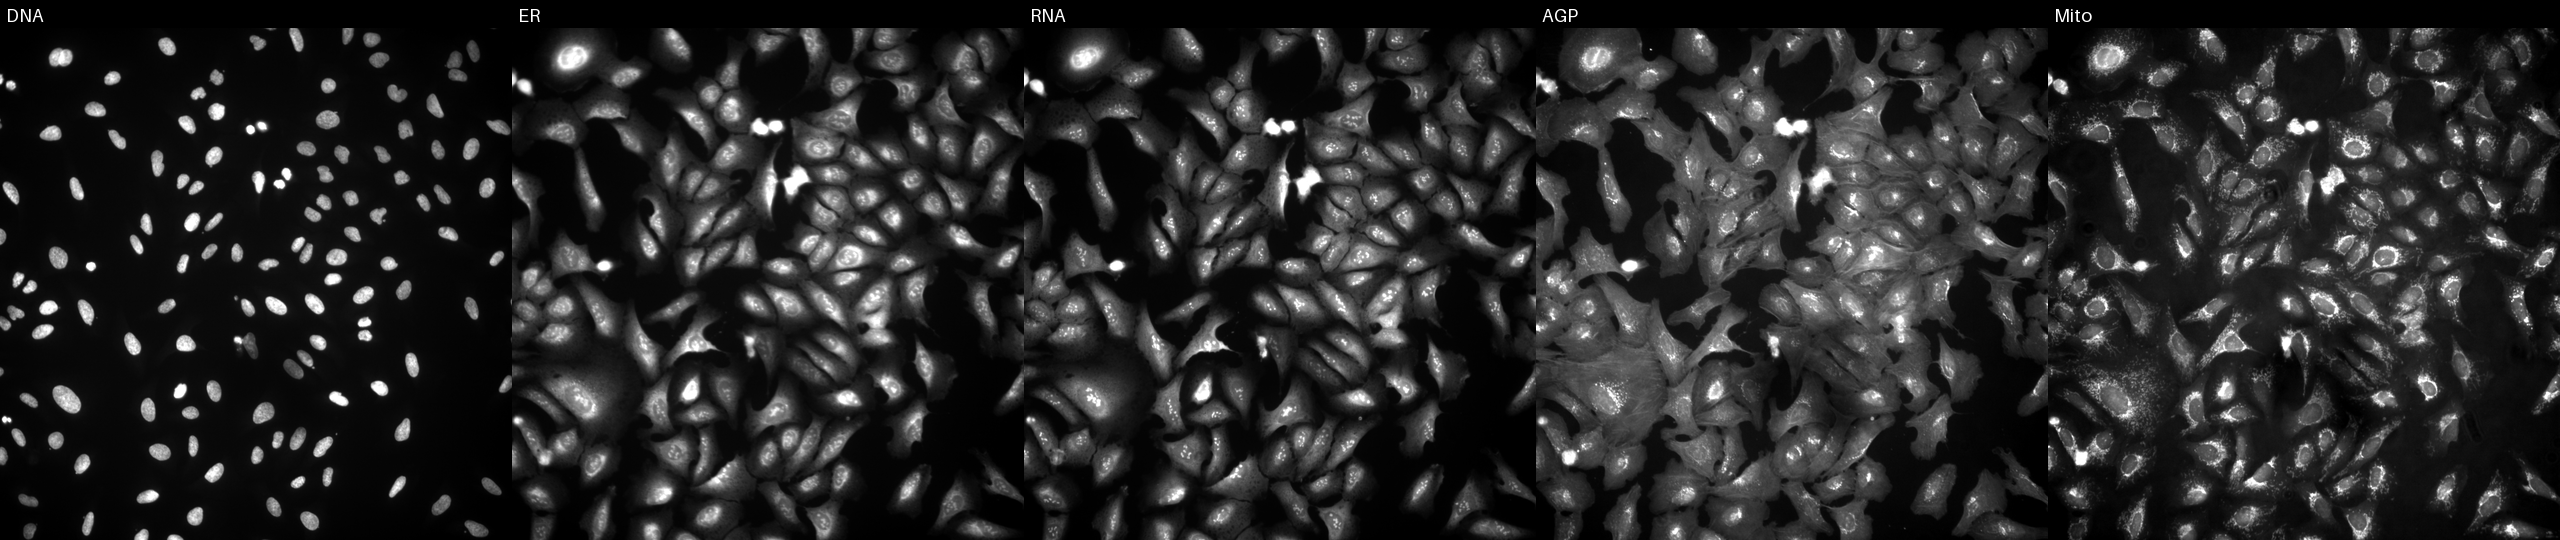
This image strip shows the five Cell Painting channels for a single field of U2OS cells overexpressing KIAA0355 via ORF transduction. Channels (left→right): Hoechst 33342, concanavalin A, SYTO 14, phalloidin and WGA, MitoTracker. Source 4, plate BR00124790, well H07.